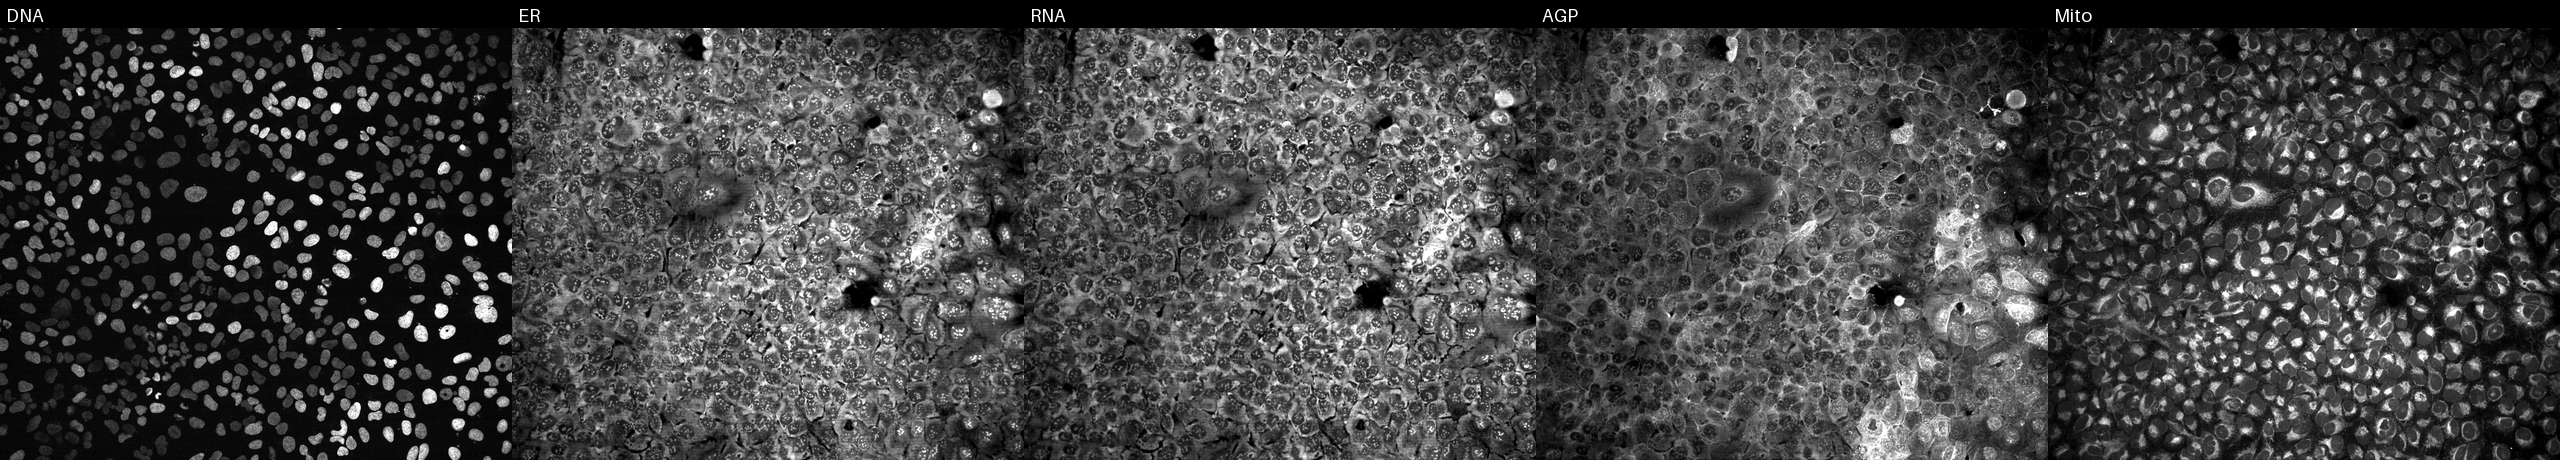
Channels (left→right): DNA, ER, RNA, AGP, and Mito. U2OS osteosarcoma cells CRISPR-edited to disrupt P3H2 (JUMP id JCP2022_804865). Cell Painting assay, JUMP-CP dataset.